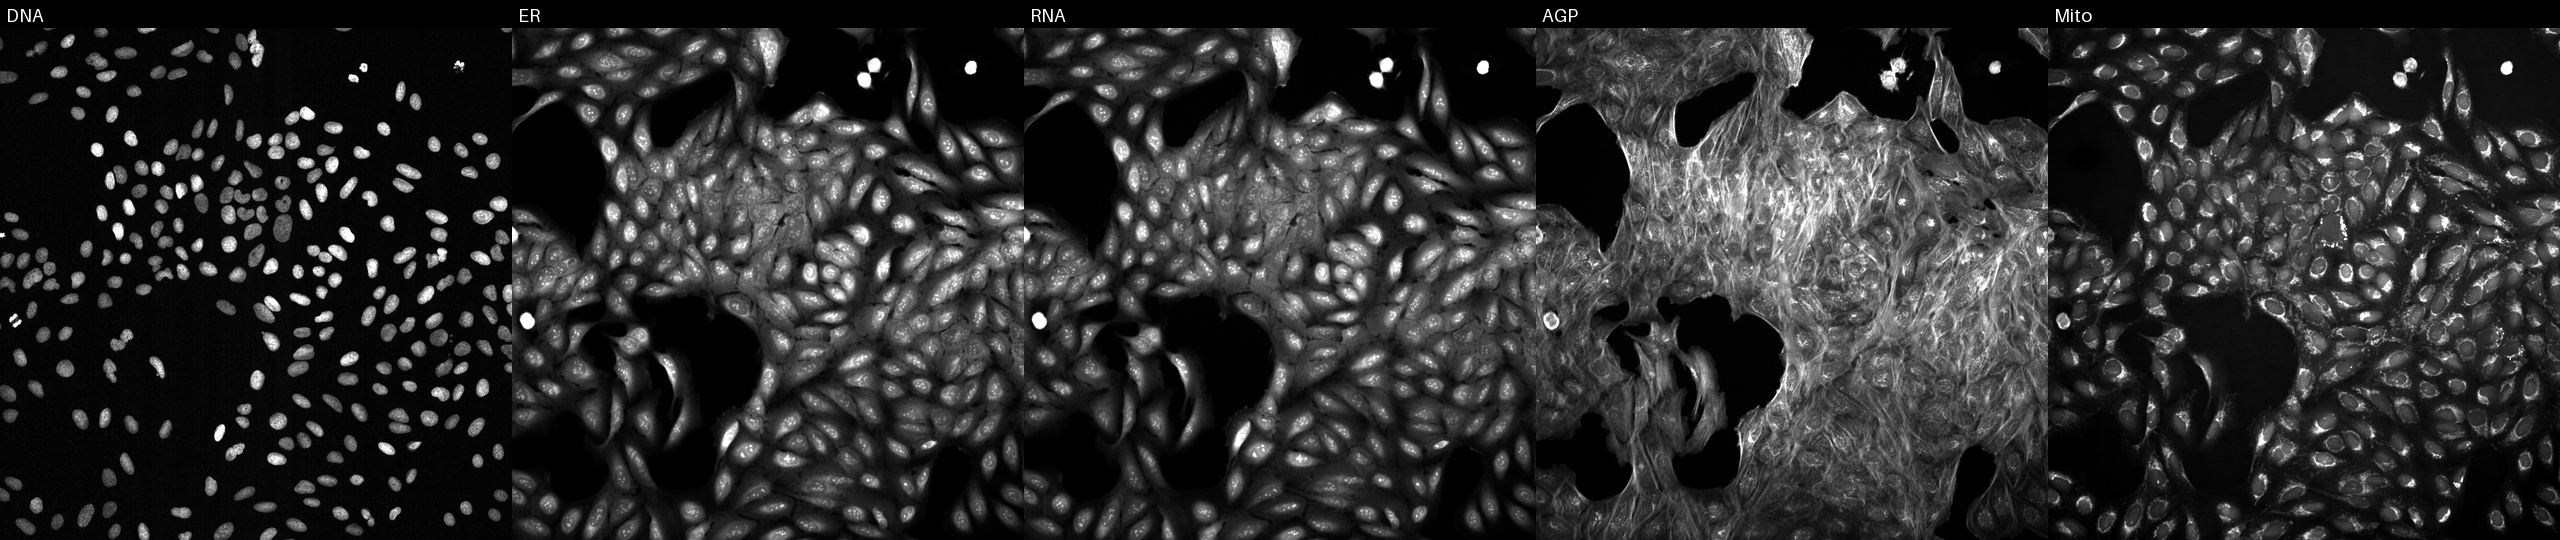
From left to right: Hoechst 33342, concanavalin A, SYTO 14, phalloidin and WGA, MitoTracker. U2OS osteosarcoma cells exposed to a small-molecule compound (InChIKey NGVGHYVOZNFHGD-UHFFFAOYSA-N) (JUMP id JCP2022_058908). Cell Painting assay, JUMP-CP dataset.